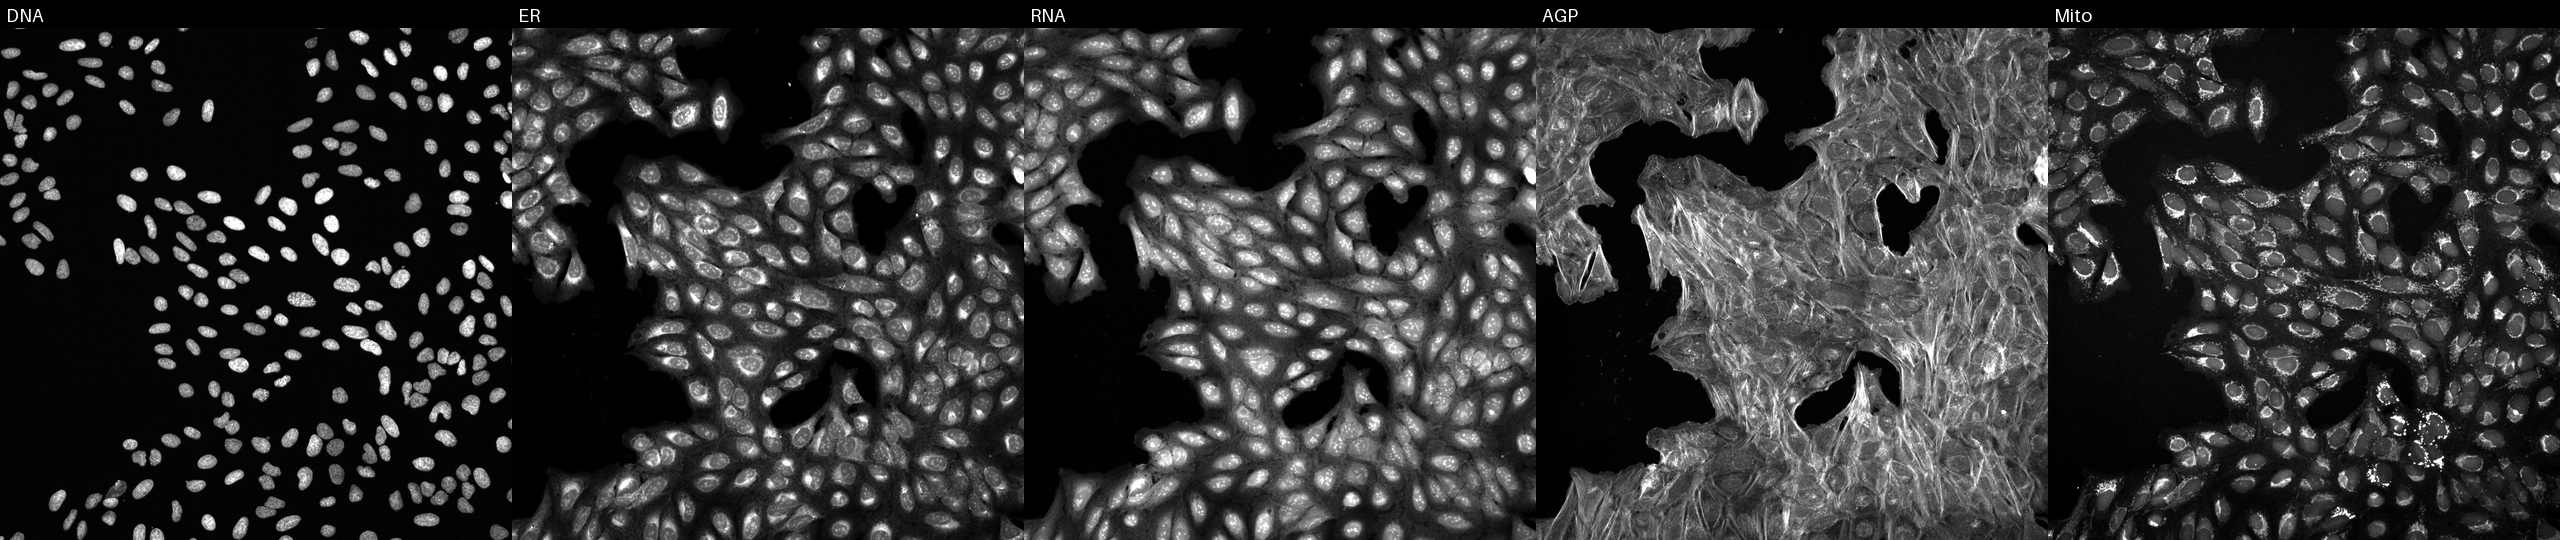
U2OS cells, Cell Painting assay, perturbed with a small-molecule compound (InChIKey QTABQYPZVINKKV-UHFFFAOYSA-N) (JUMP id JCP2022_075680). The five panels, left to right, show Hoechst 33342, concanavalin A, SYTO 14, phalloidin and WGA, MitoTracker. Each panel is percentile-stretched 16-bit fluorescence. Source 6, plate 110000293083, well C17.